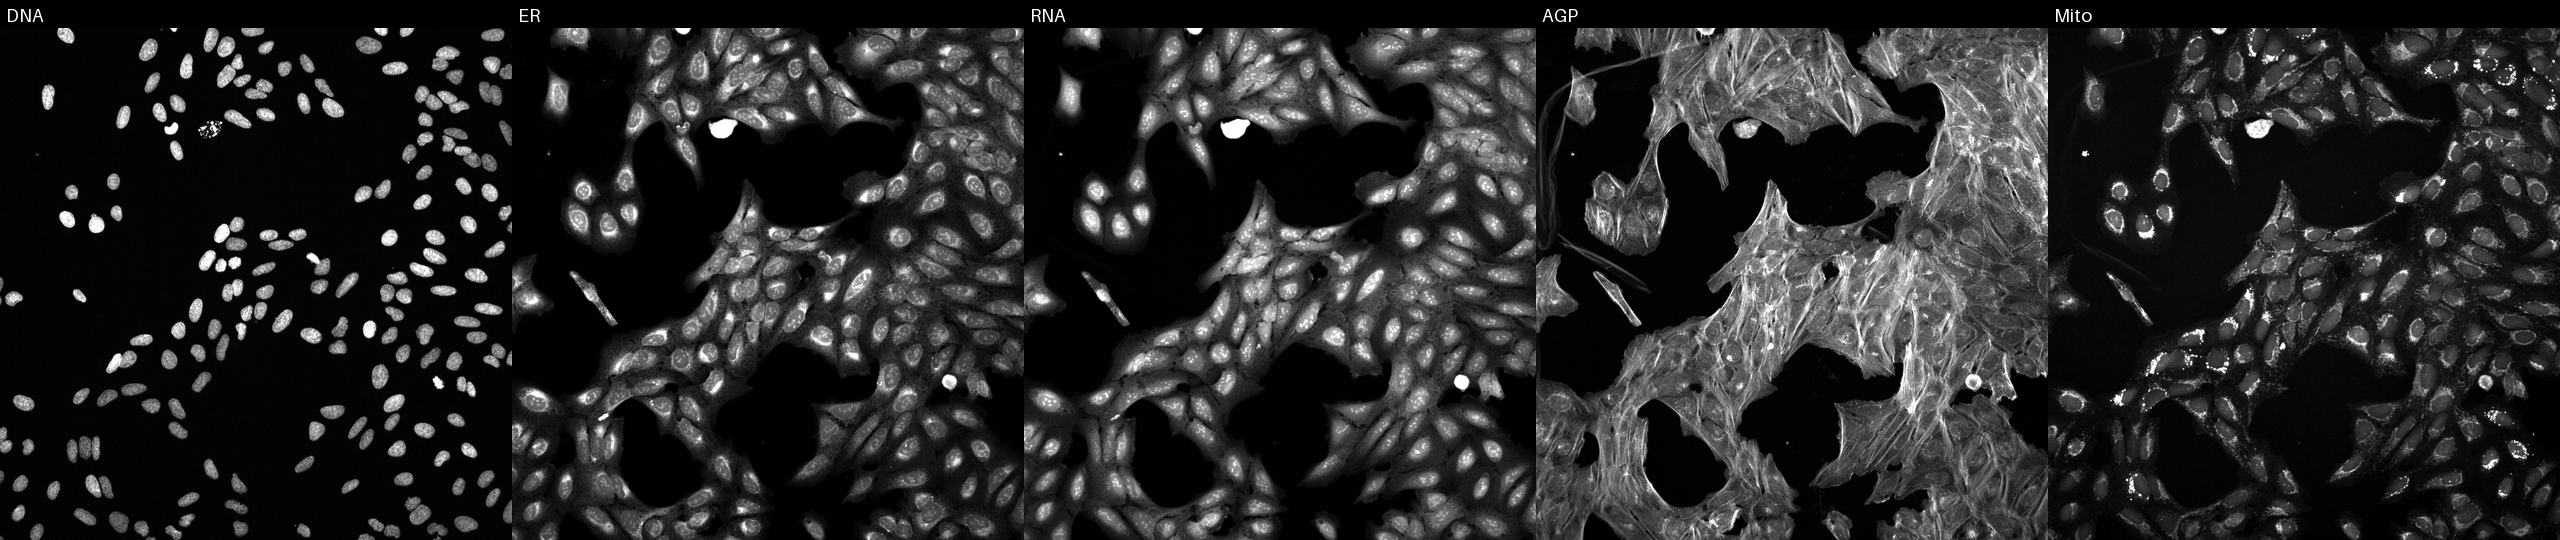
High-content fluorescence microscopy (Cell Painting). Cell line: U2OS. Perturbation: perturbed with a small-molecule compound (InChIKey PKYKNPLSFOKASK-UHFFFAOYSA-N) (JUMP id JCP2022_069285). From left to right: DNA, ER, RNA, AGP, and Mito.